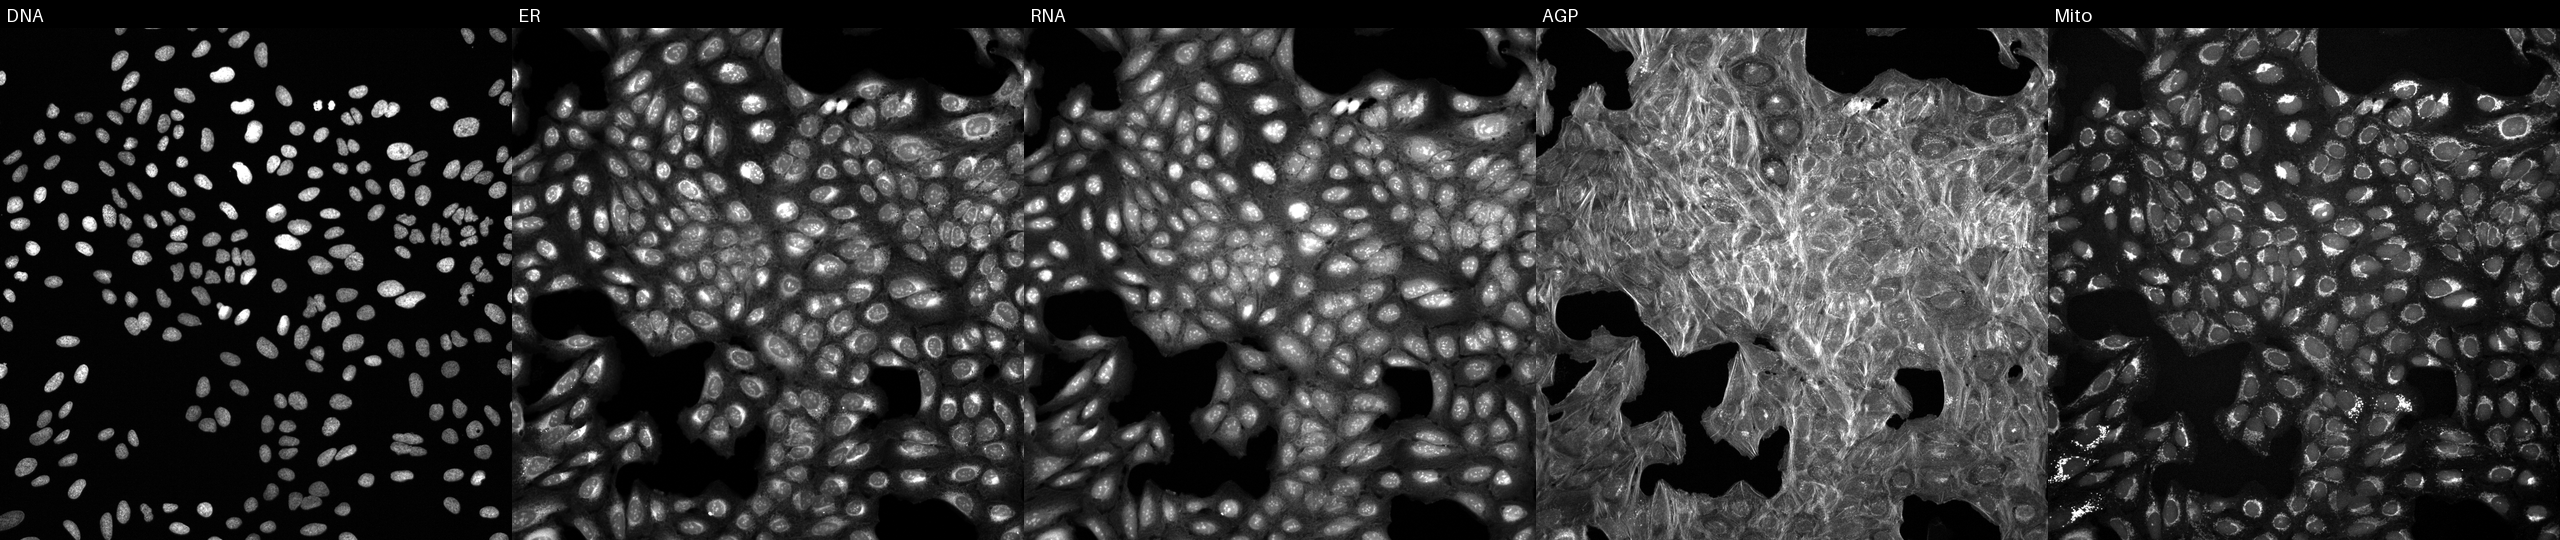
High-content fluorescence microscopy (Cell Painting). Cell line: U2OS. Perturbation: perturbed with a small-molecule compound. Panels show, left to right, Hoechst 33342, concanavalin A, SYTO 14, phalloidin and WGA, MitoTracker.